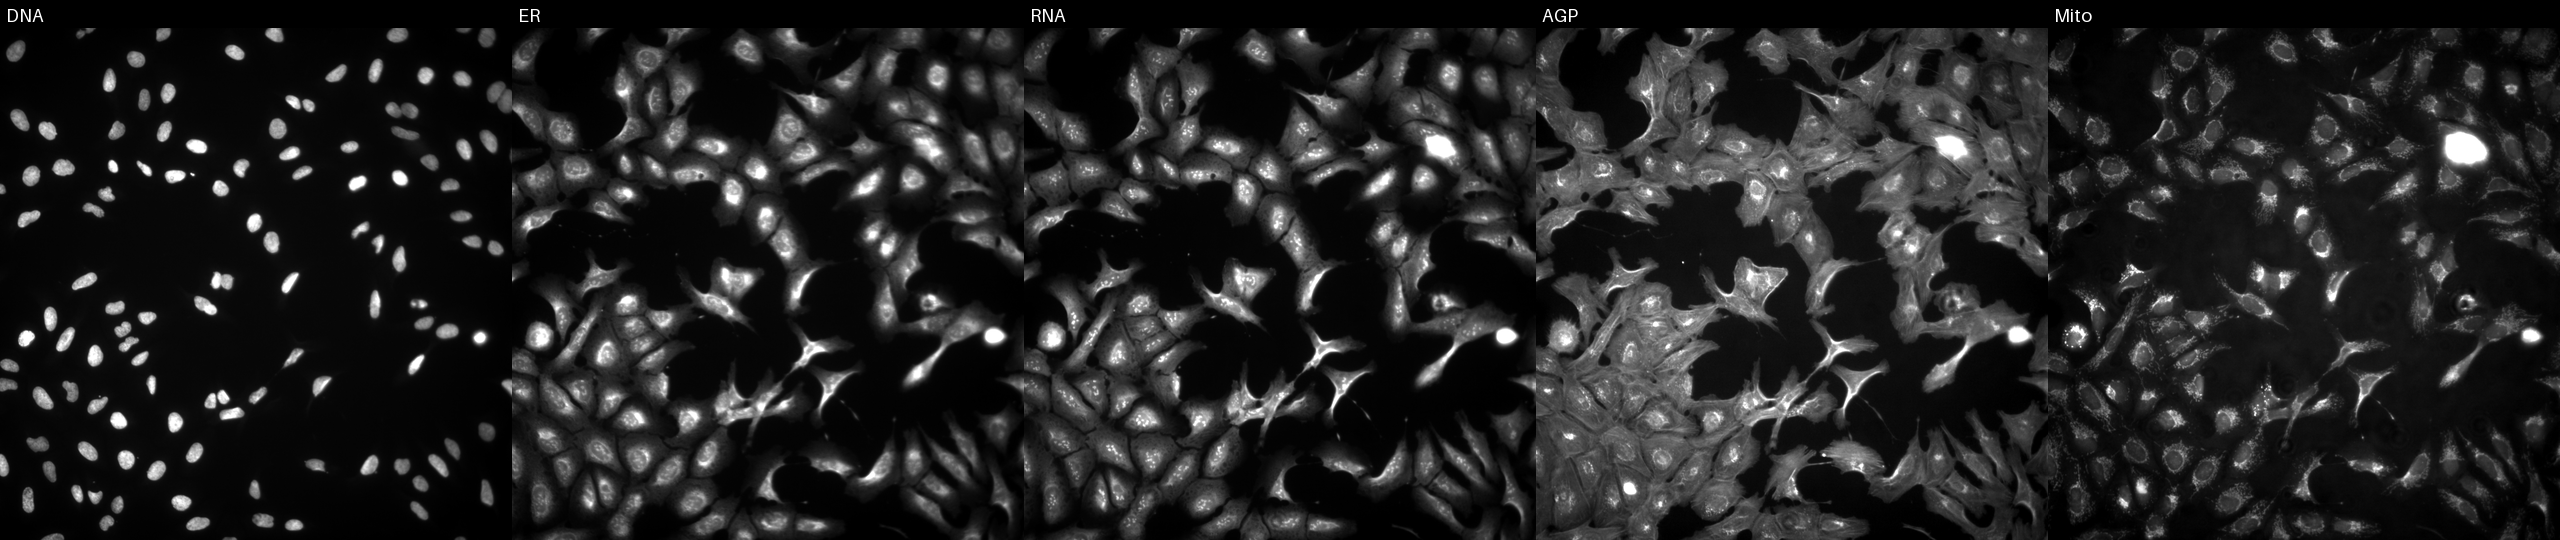
U2OS cells, Cell Painting assay, untreated (empty-well control) (JUMP id JCP2022_999999). The five panels, left to right, show DNA, ER, RNA, AGP, and Mito. Each panel is percentile-stretched 16-bit fluorescence.